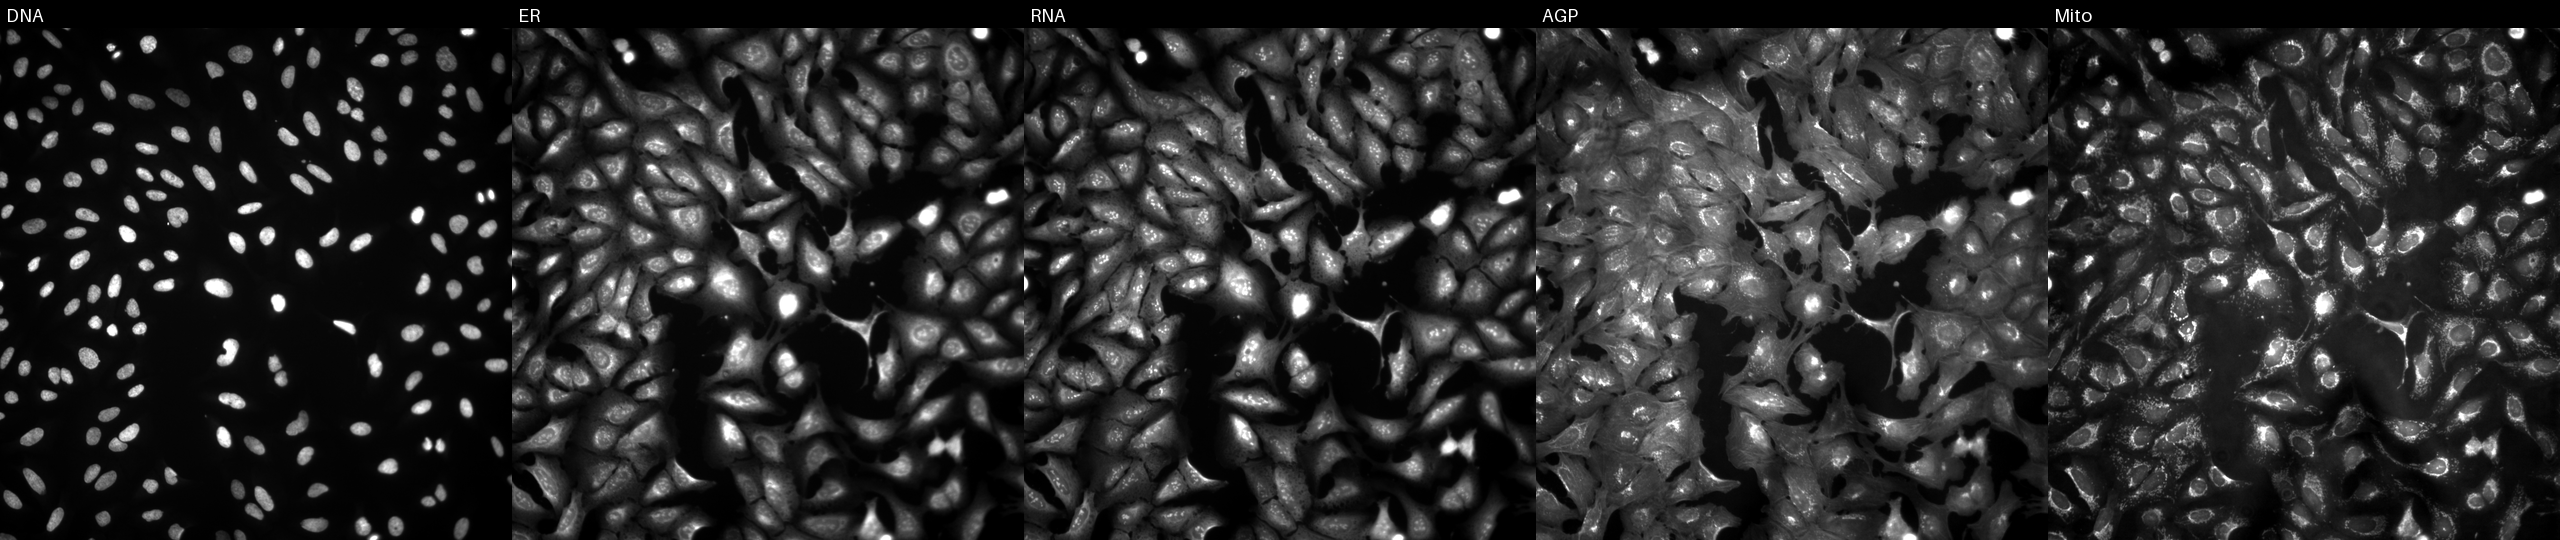
This image strip shows the five Cell Painting channels for a single field of U2OS cells expressing eGFP (ORF positive control). Panels show, left to right, DNA, ER, RNA, AGP, and Mito. Source 4, plate BR00121543, well O20.